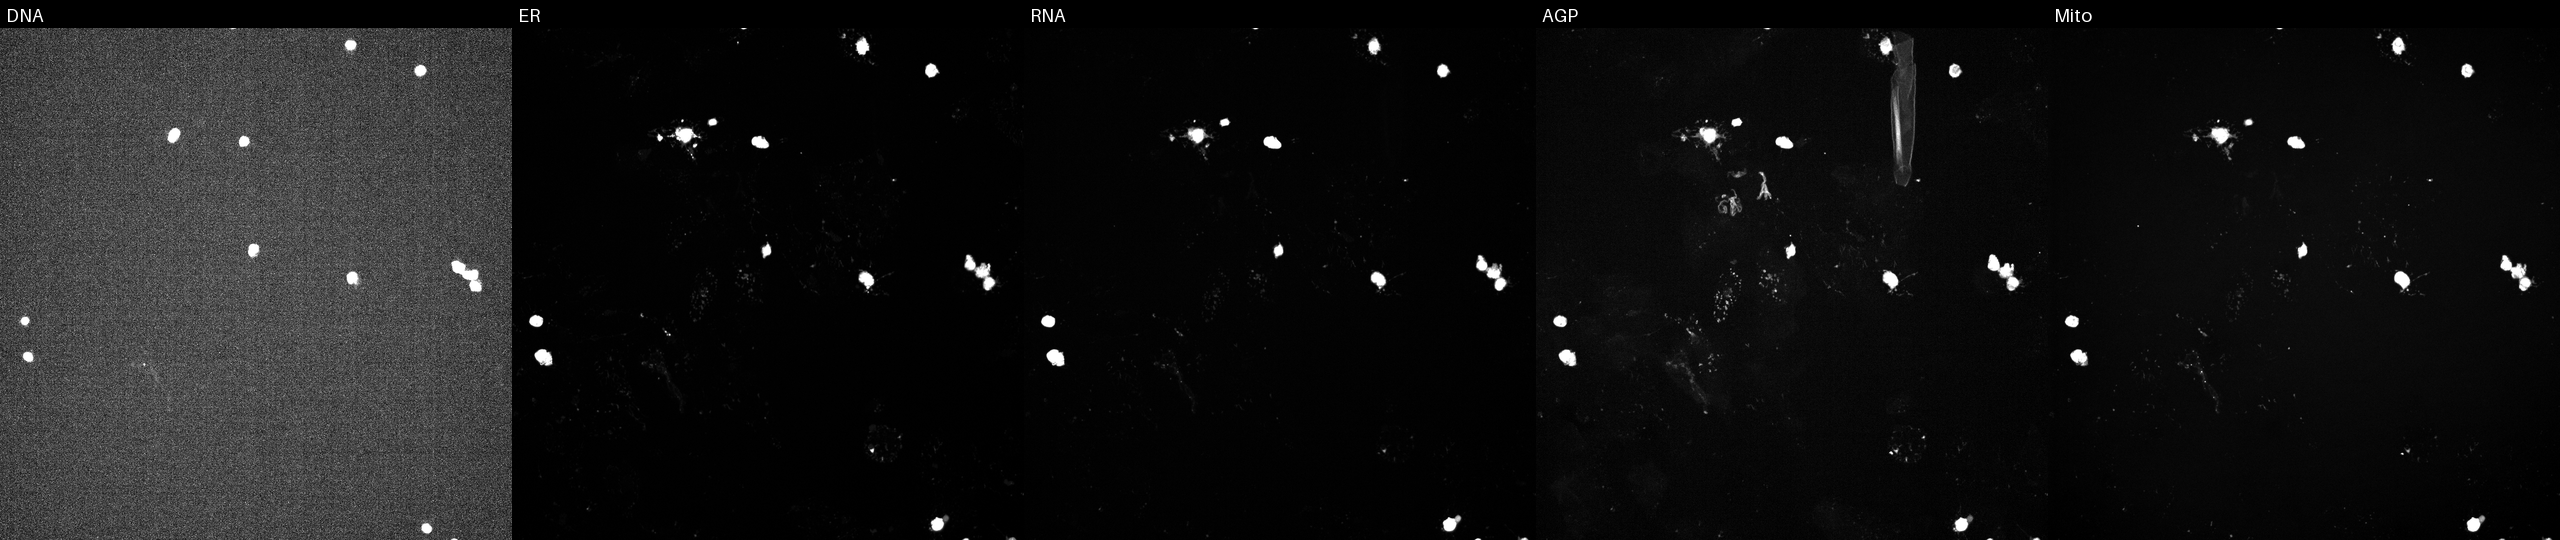
JUMP Cell Painting — TARGET2 plate. U2OS cells treated with a small-molecule compound (InChIKey XUZQTIZWMHMWOC-UHFFFAOYSA-N). The five panels, left to right, show DNA, ER, RNA, AGP, and Mito.